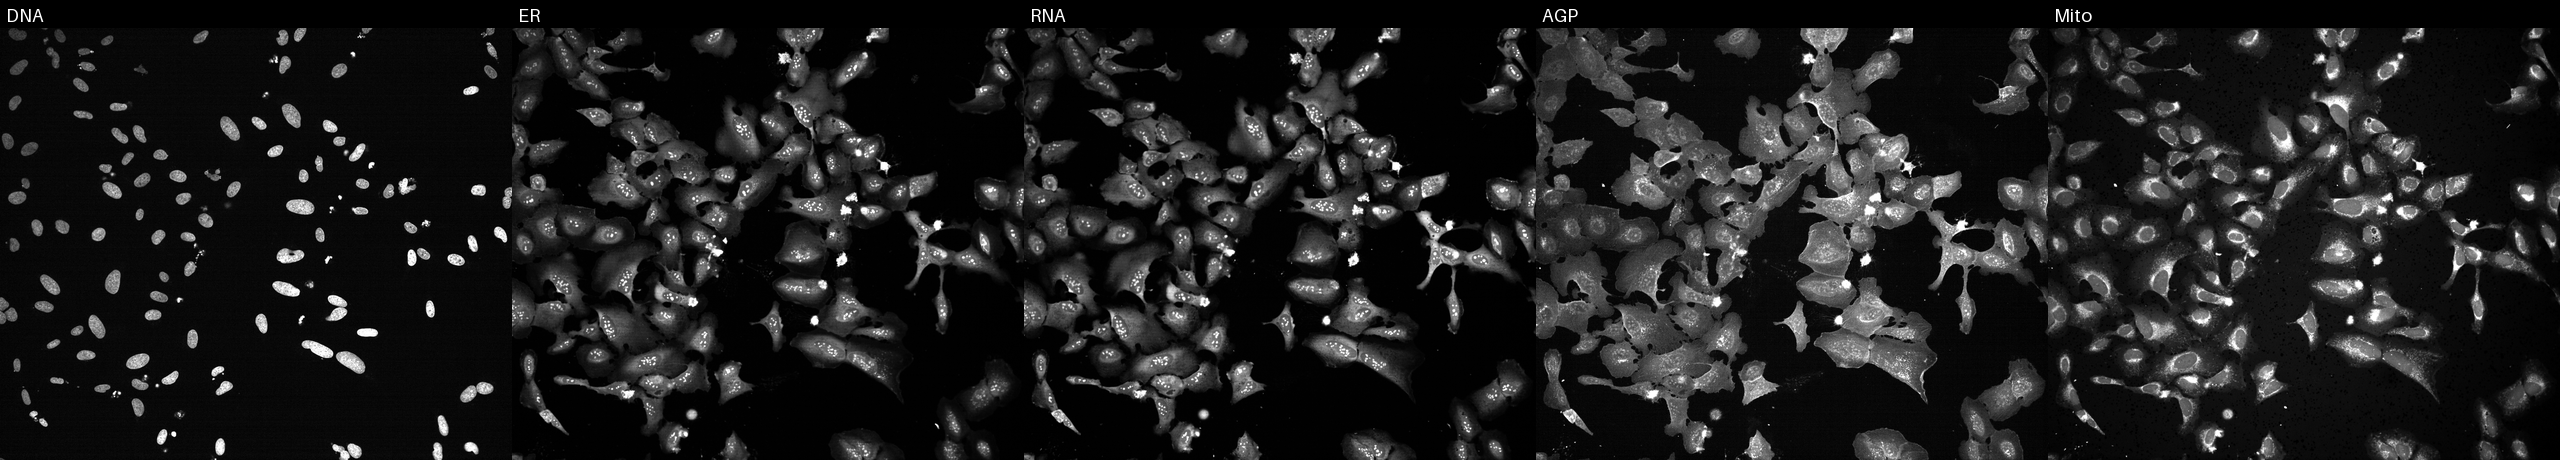
U2OS cells, Cell Painting assay, exposed to the positive-control compound TC-S-7004. Channels (left→right): DNA, ER, RNA, AGP, and Mito. Each panel is percentile-stretched 16-bit fluorescence. Source 13, plate CP-CC9-R5-01, well H01.